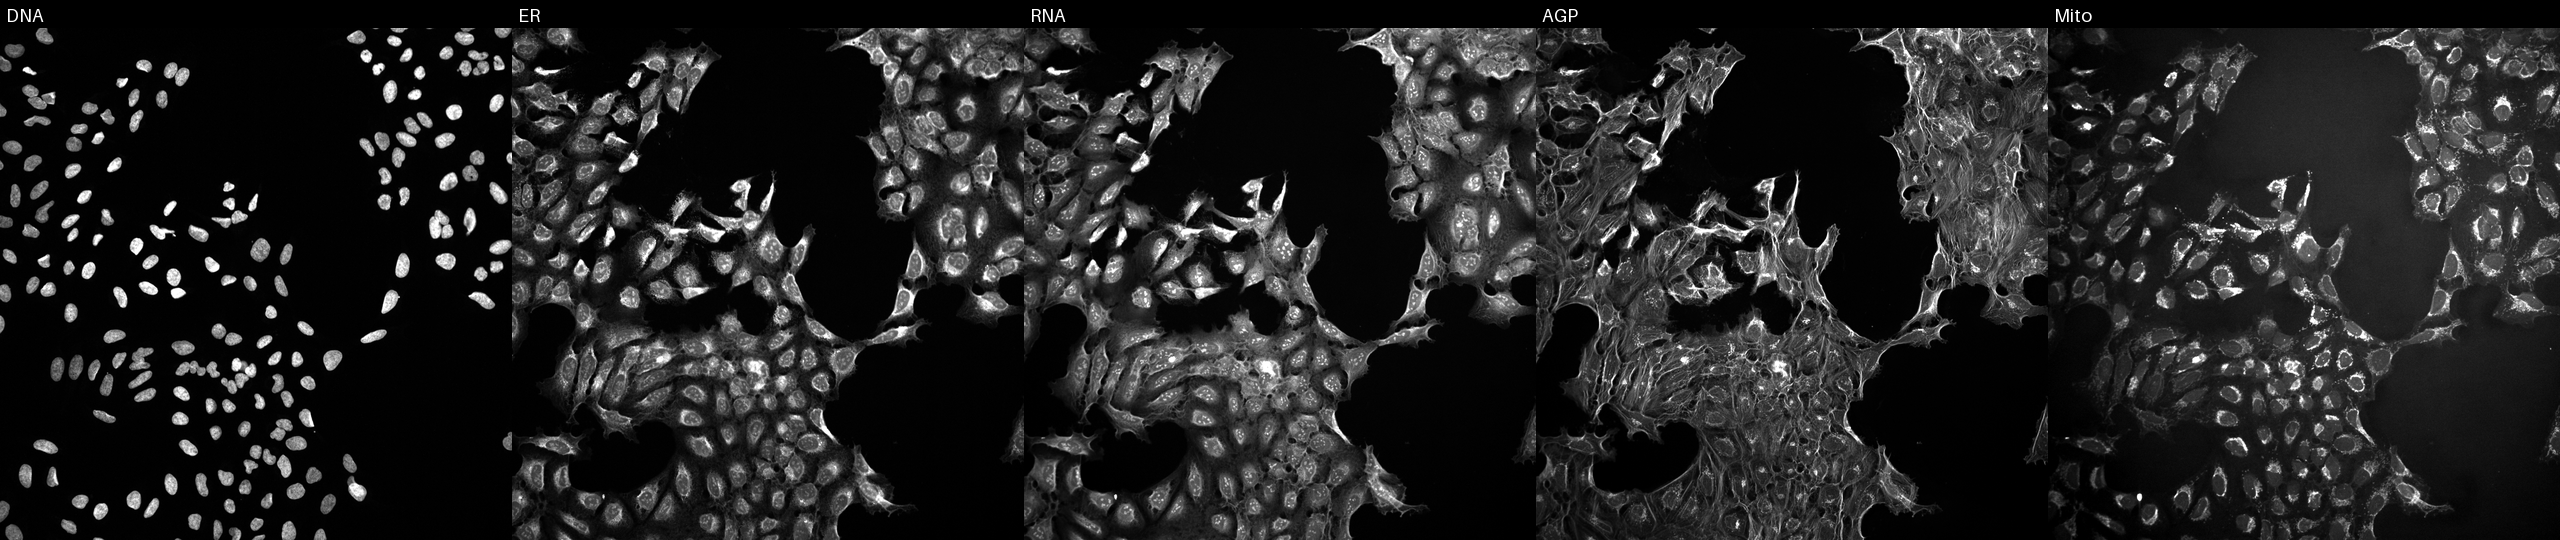
JUMP Cell Painting — COMPOUND plate. U2OS cells untreated (empty-well control). From left to right: DNA, ER, RNA, AGP, and Mito.